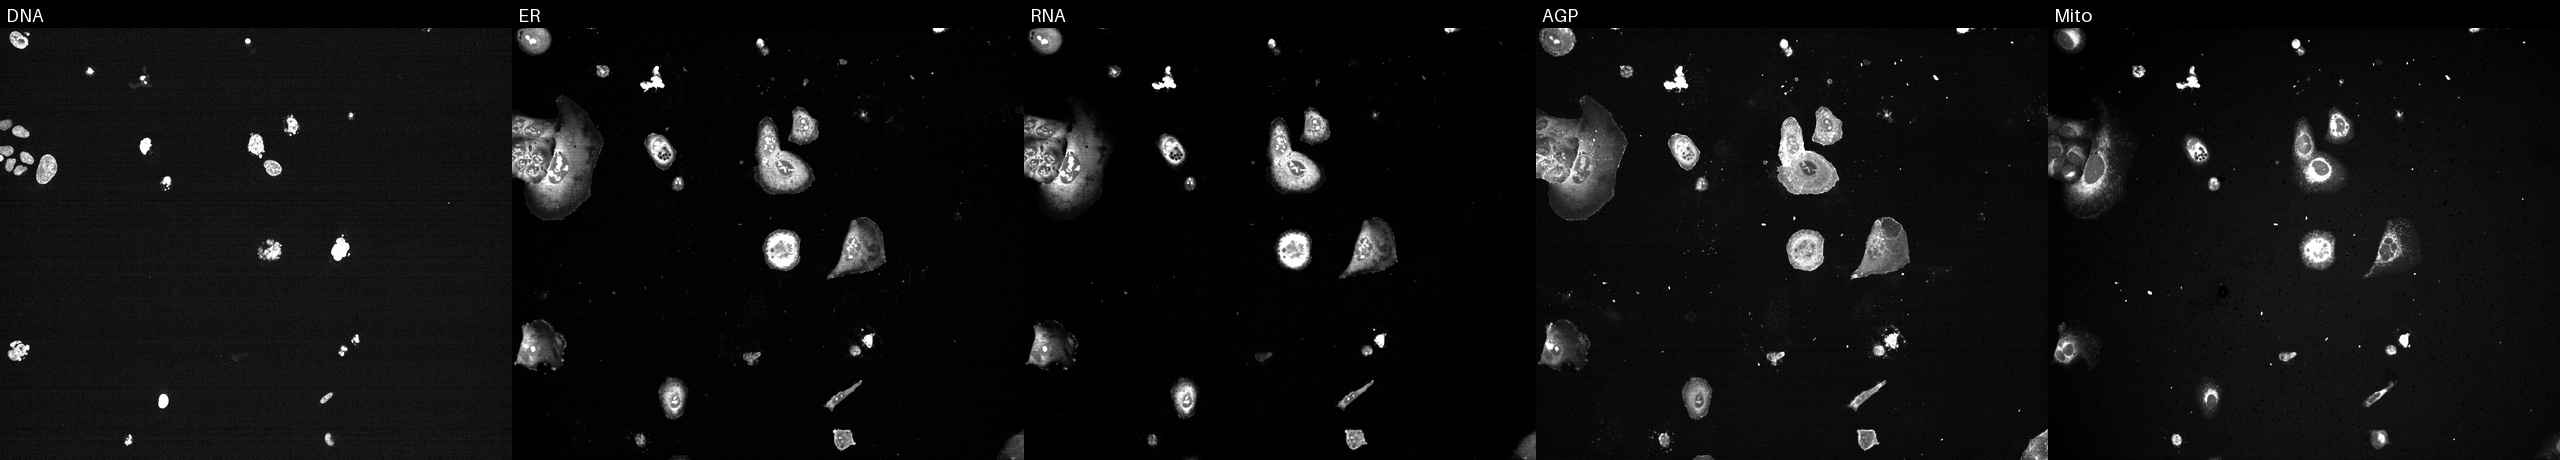
Channels (left→right): DNA (nuclei); ER (endoplasmic reticulum); RNA (nucleoli and cytoplasmic RNA); AGP (actin cytoskeleton, Golgi, and plasma membrane); Mito (mitochondria). U2OS osteosarcoma cells with PLK1 knocked out by CRISPR (positive control) (JUMP id JCP2022_805264). Cell Painting assay, JUMP-CP dataset. Source 13, plate CP-CC9-R2-02, well B23.